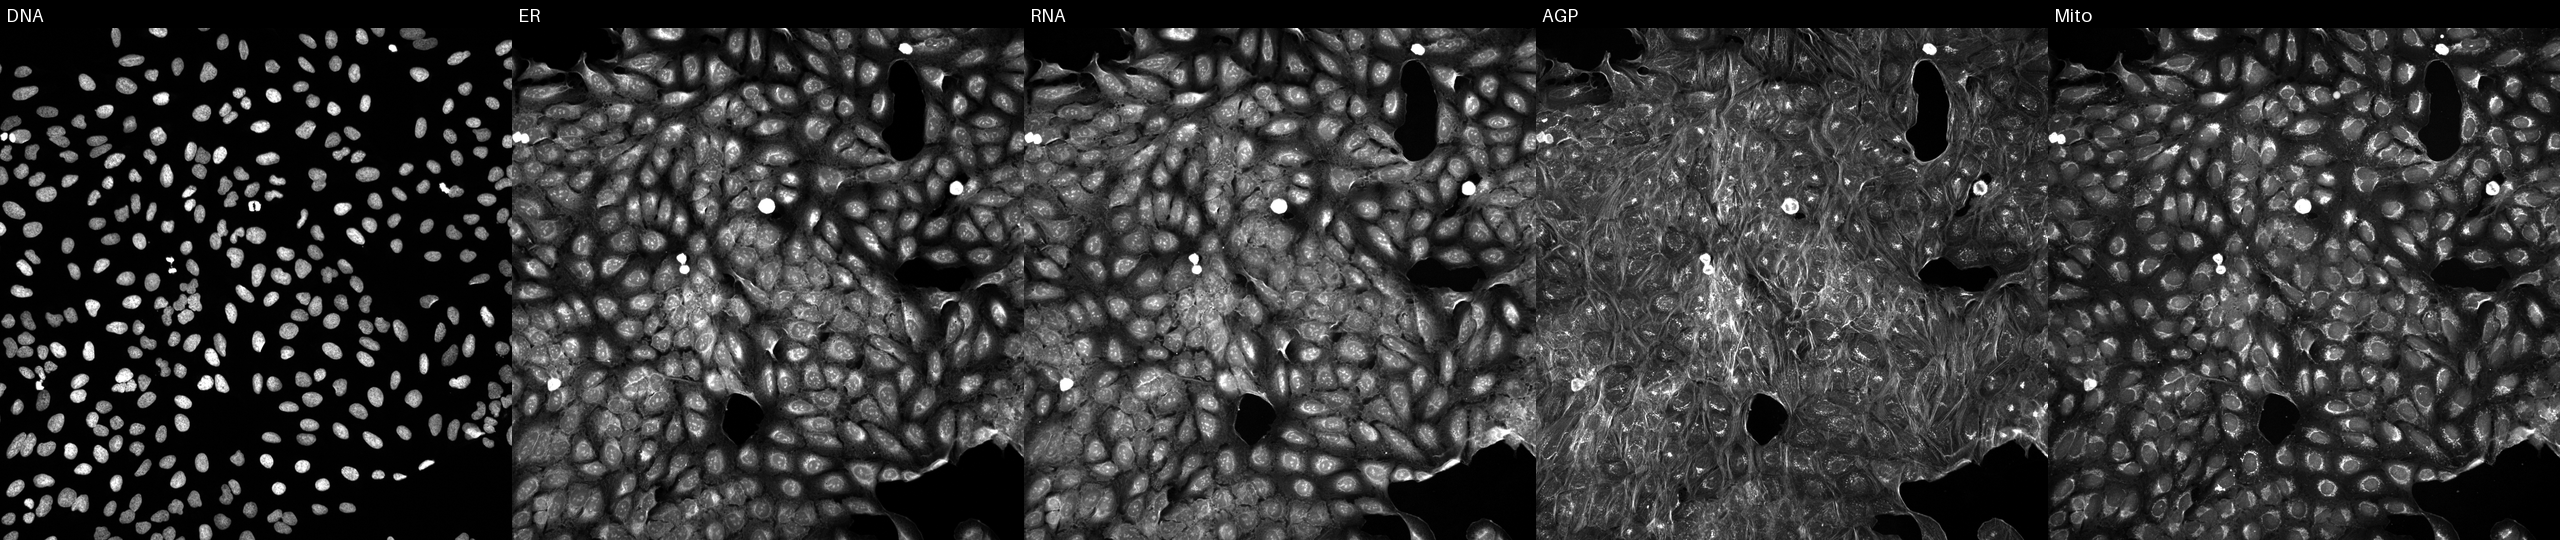
Channels (left→right): DNA (nuclei); ER (endoplasmic reticulum); RNA (nucleoli and cytoplasmic RNA); AGP (actin cytoskeleton, Golgi, and plasma membrane); Mito (mitochondria). U2OS osteosarcoma cells treated with a small-molecule compound (InChIKey IKENVDNFQMCRTR-UHFFFAOYSA-N). Cell Painting assay, JUMP-CP dataset.